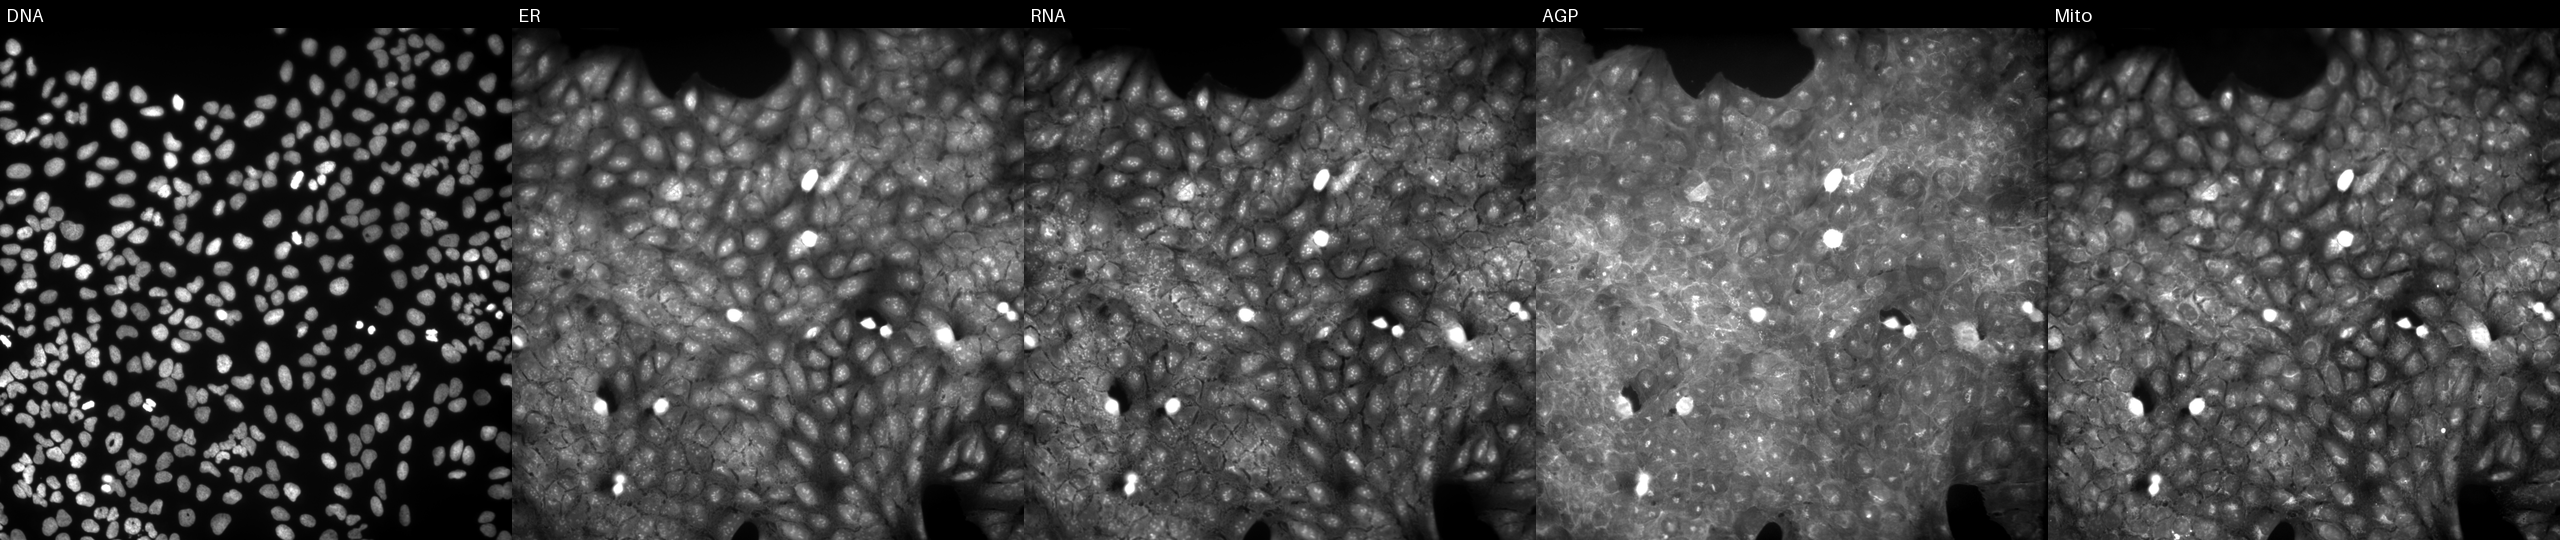
JUMP Cell Painting — COMPOUND plate. U2OS cells perturbed with a small-molecule compound (JUMP id JCP2022_010136). From left to right: Hoechst 33342, concanavalin A, SYTO 14, phalloidin and WGA, MitoTracker.